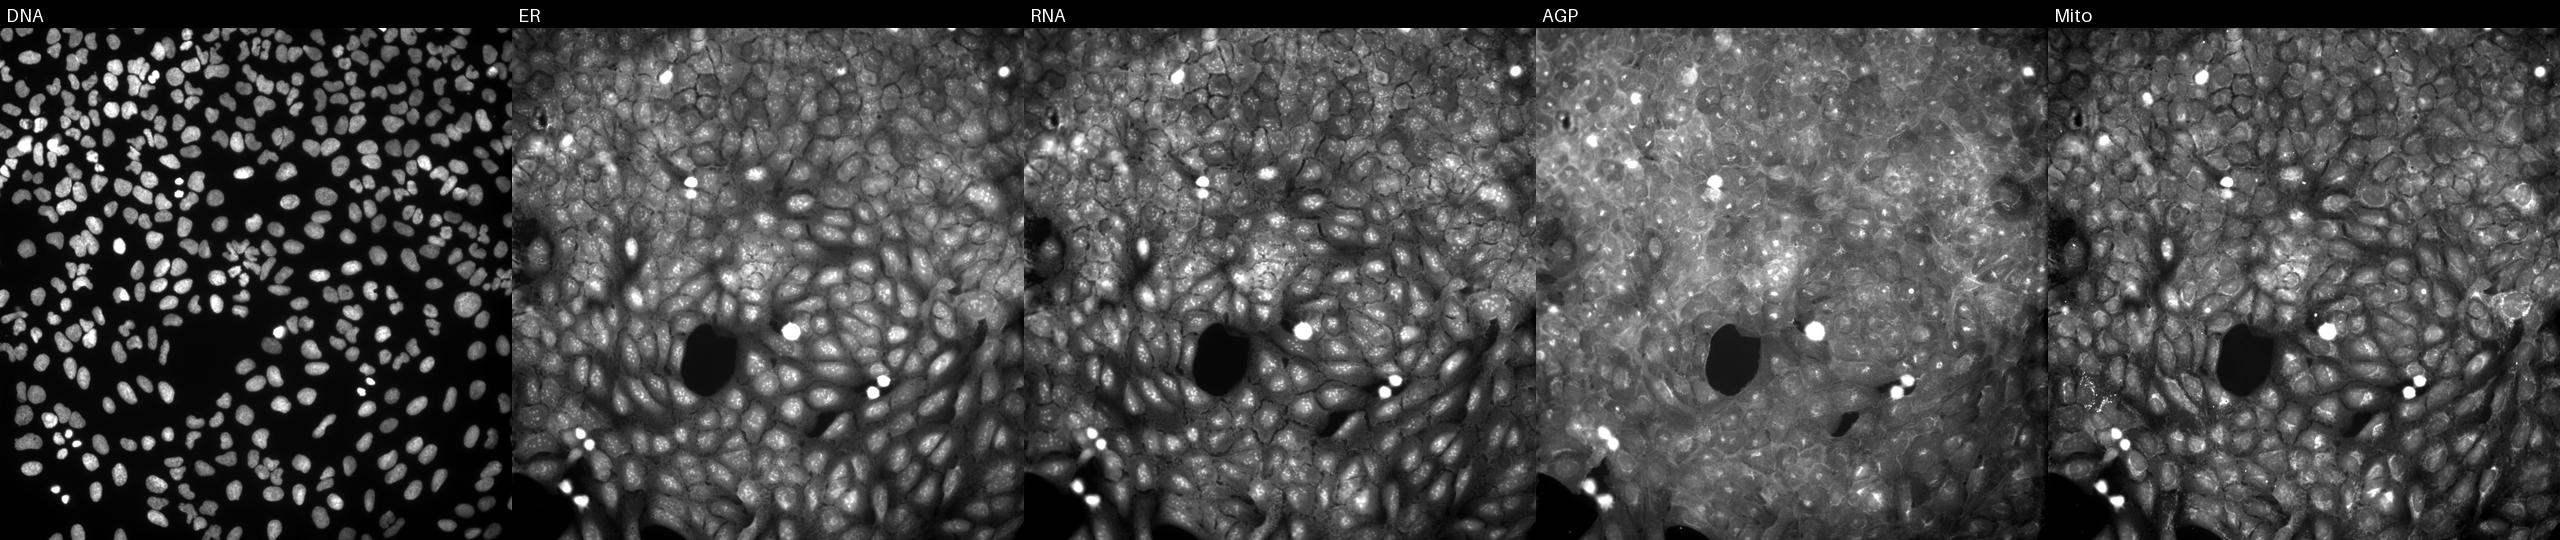
JUMP Cell Painting — COMPOUND plate. U2OS cells exposed to a small-molecule compound (InChIKey ZCBDXLWWYCHFHN-UHFFFAOYSA-N). Channels (left→right): DNA, ER, RNA, AGP, and Mito. Source 9, plate GR00003382, well M22.